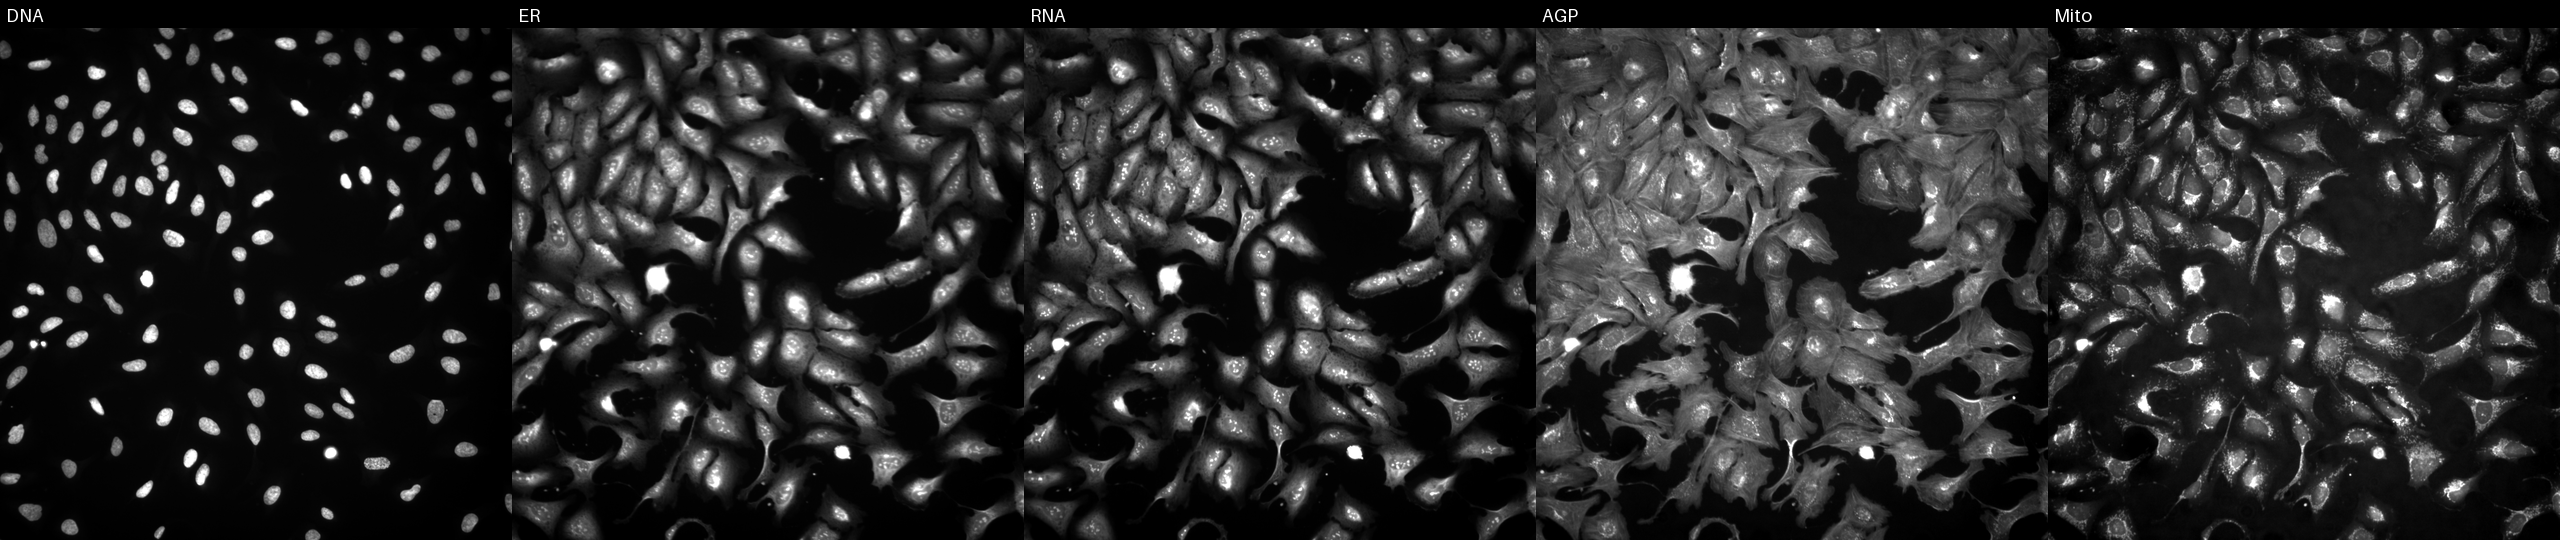
This image strip shows the five Cell Painting channels for a single field of U2OS cells with TAX1BP3 overexpressed (ORF) (JUMP id JCP2022_907639). The five panels, left to right, show DNA (nuclei); ER (endoplasmic reticulum); RNA (nucleoli and cytoplasmic RNA); AGP (actin cytoskeleton, Golgi, and plasma membrane); Mito (mitochondria). Source 4, plate BR00124784, well B10.